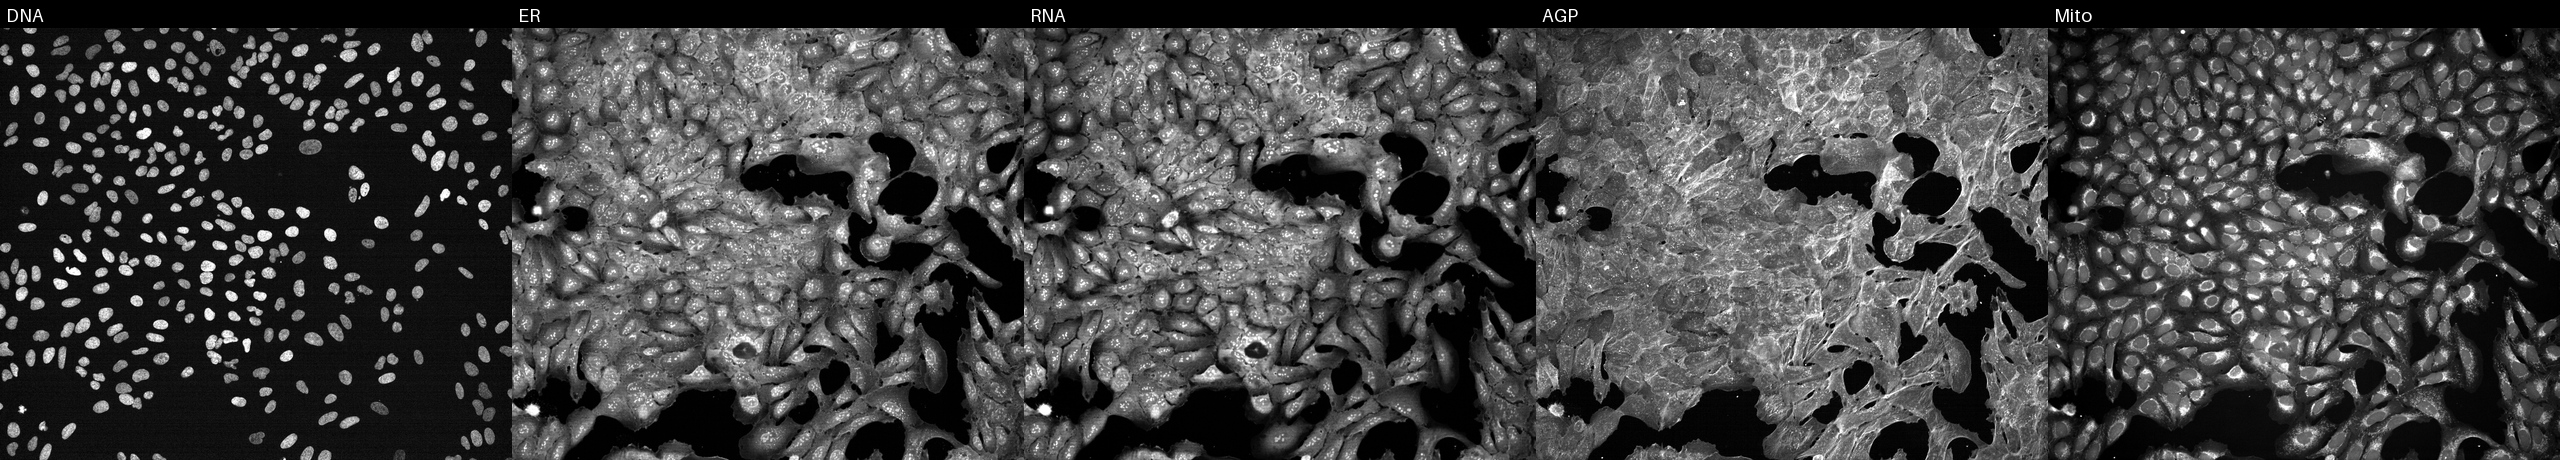
U2OS cells, Cell Painting assay, exposed to DMSO alone as a negative control. From left to right: DNA (nuclei); ER (endoplasmic reticulum); RNA (nucleoli and cytoplasmic RNA); AGP (actin cytoskeleton, Golgi, and plasma membrane); Mito (mitochondria). Each panel is percentile-stretched 16-bit fluorescence.